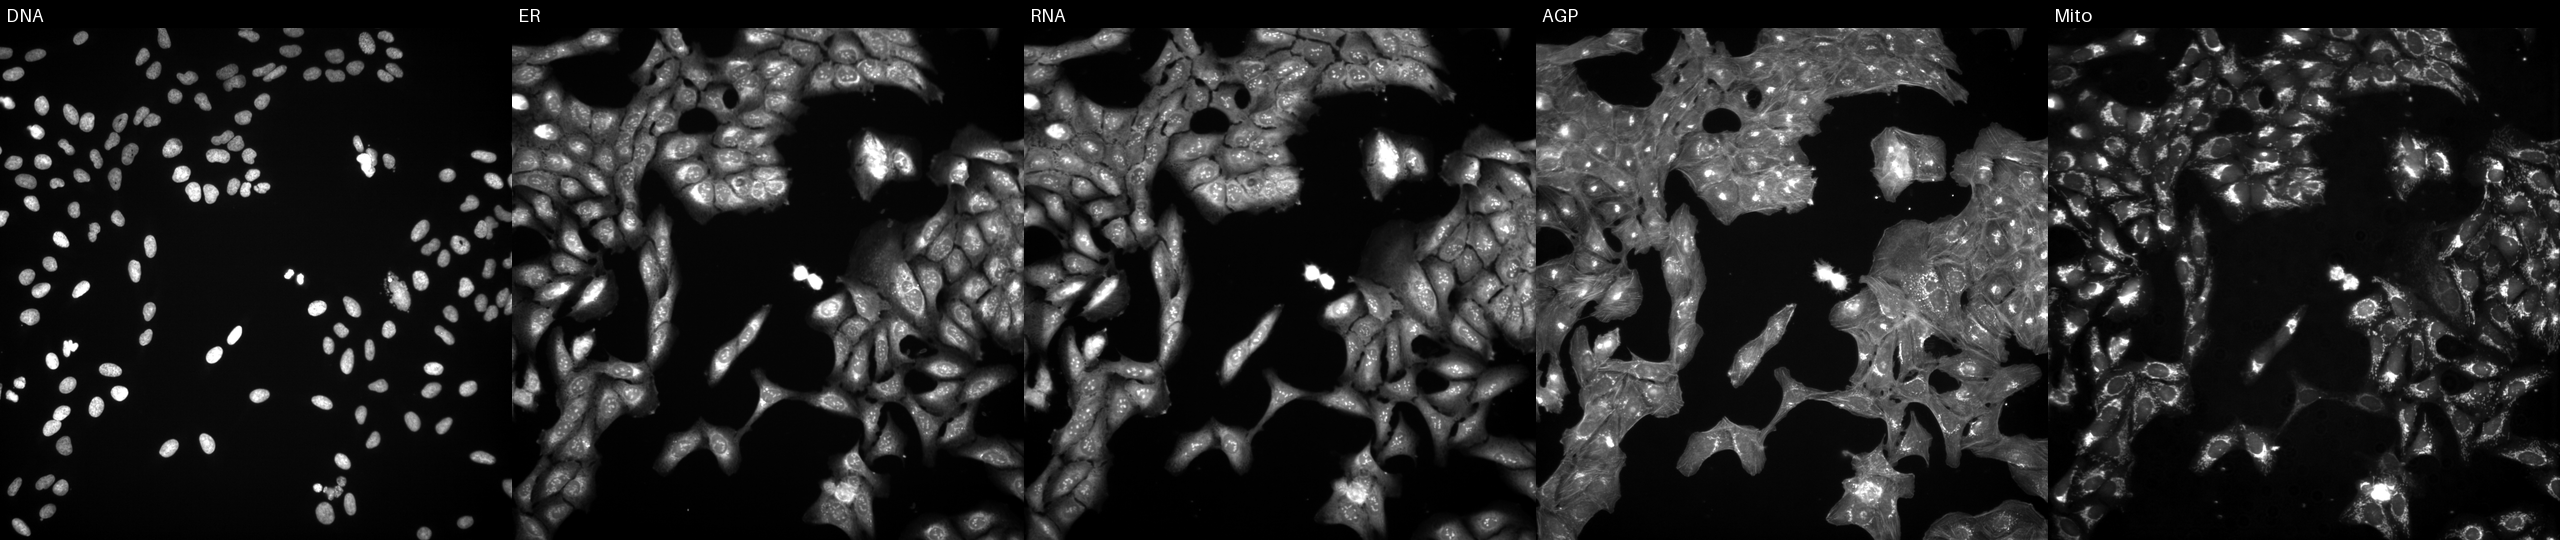
Five-channel Cell Painting image of U2OS cells treated with DMSO vehicle only (negative control) (JUMP id JCP2022_033924). Panels show, left to right, DNA (nuclei); ER (endoplasmic reticulum); RNA (nucleoli and cytoplasmic RNA); AGP (actin cytoskeleton, Golgi, and plasma membrane); Mito (mitochondria).